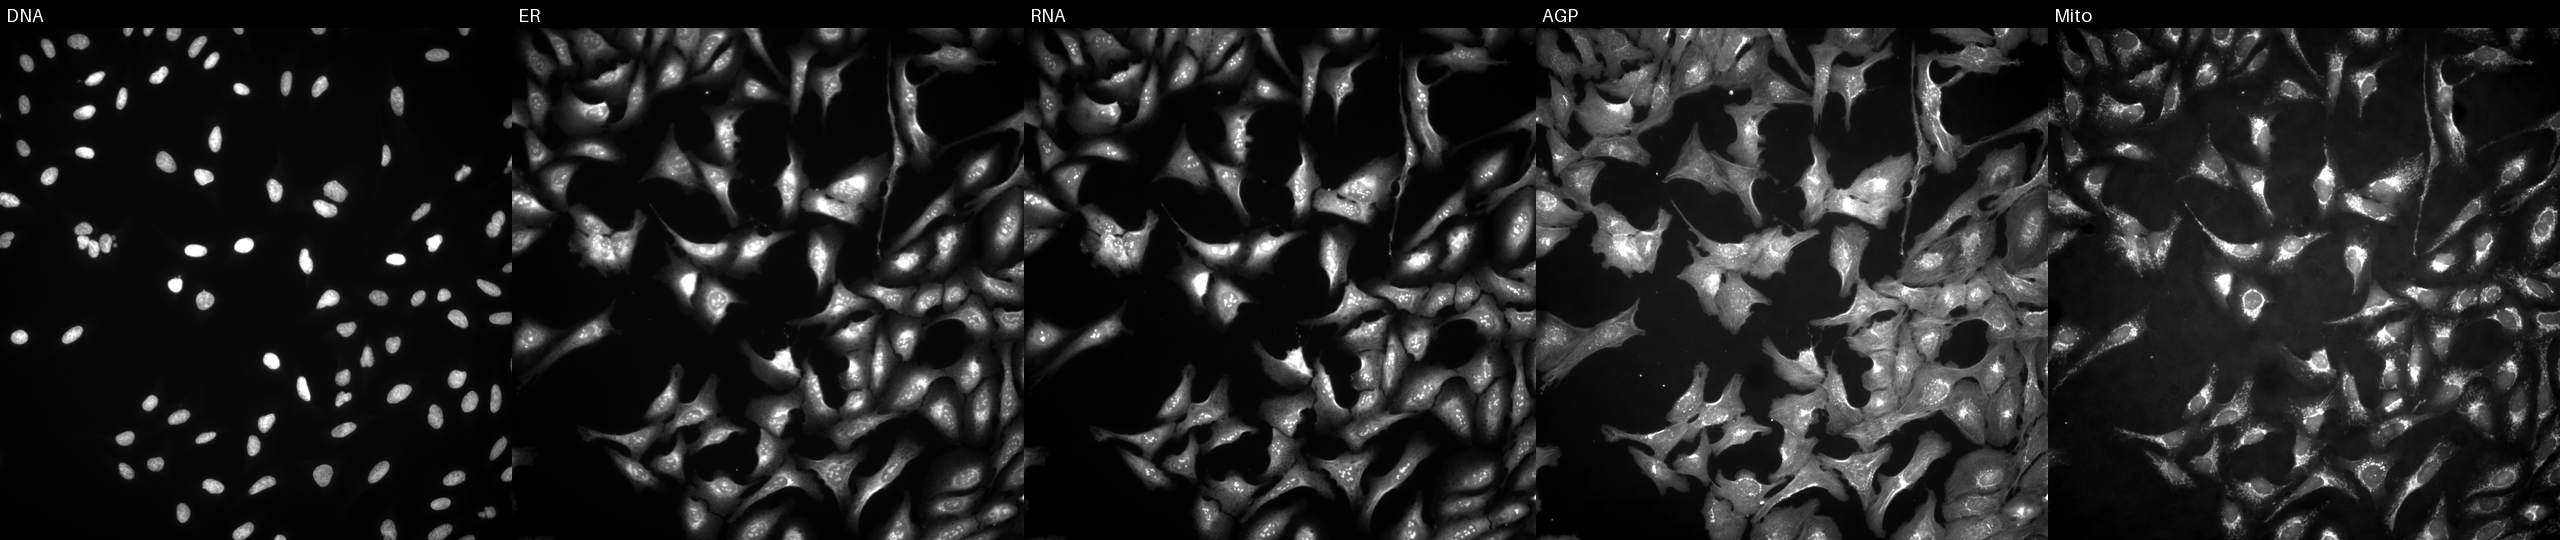
U2OS cells, Cell Painting assay, with PTEN overexpressed (ORF). Panels show, left to right, Hoechst 33342, concanavalin A, SYTO 14, phalloidin and WGA, MitoTracker. Each panel is percentile-stretched 16-bit fluorescence.